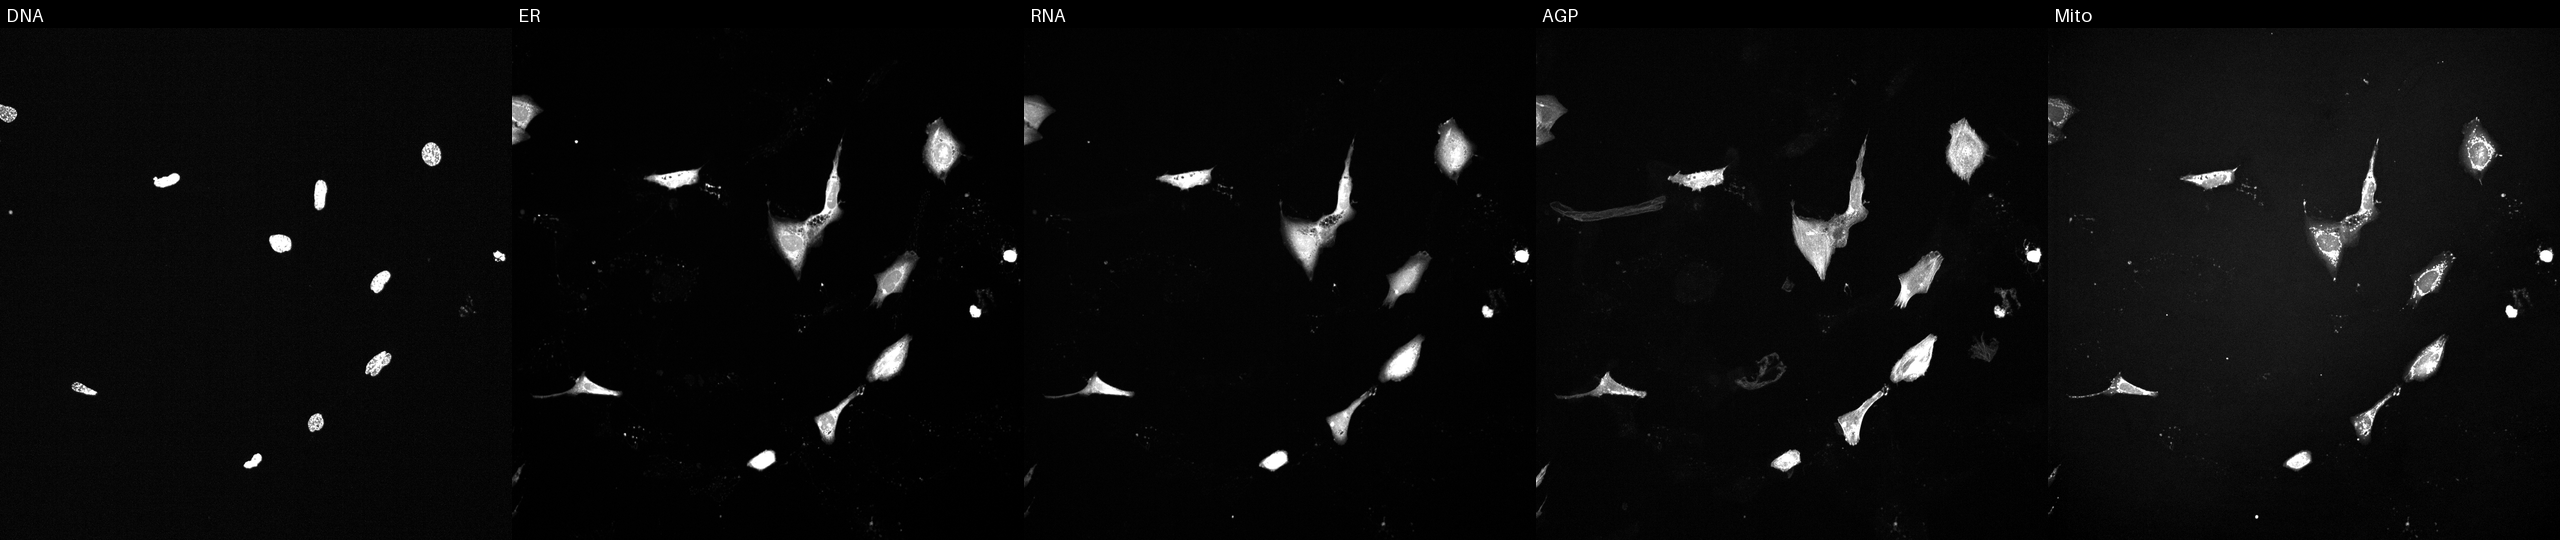
This image strip shows the five Cell Painting channels for a single field of U2OS cells perturbed with a small-molecule compound (InChIKey VXBAJLGYBMTJCY-UHFFFAOYSA-N) (JUMP id JCP2022_096865). Channels (left→right): DNA (nuclei); ER (endoplasmic reticulum); RNA (nucleoli and cytoplasmic RNA); AGP (actin cytoskeleton, Golgi, and plasma membrane); Mito (mitochondria).